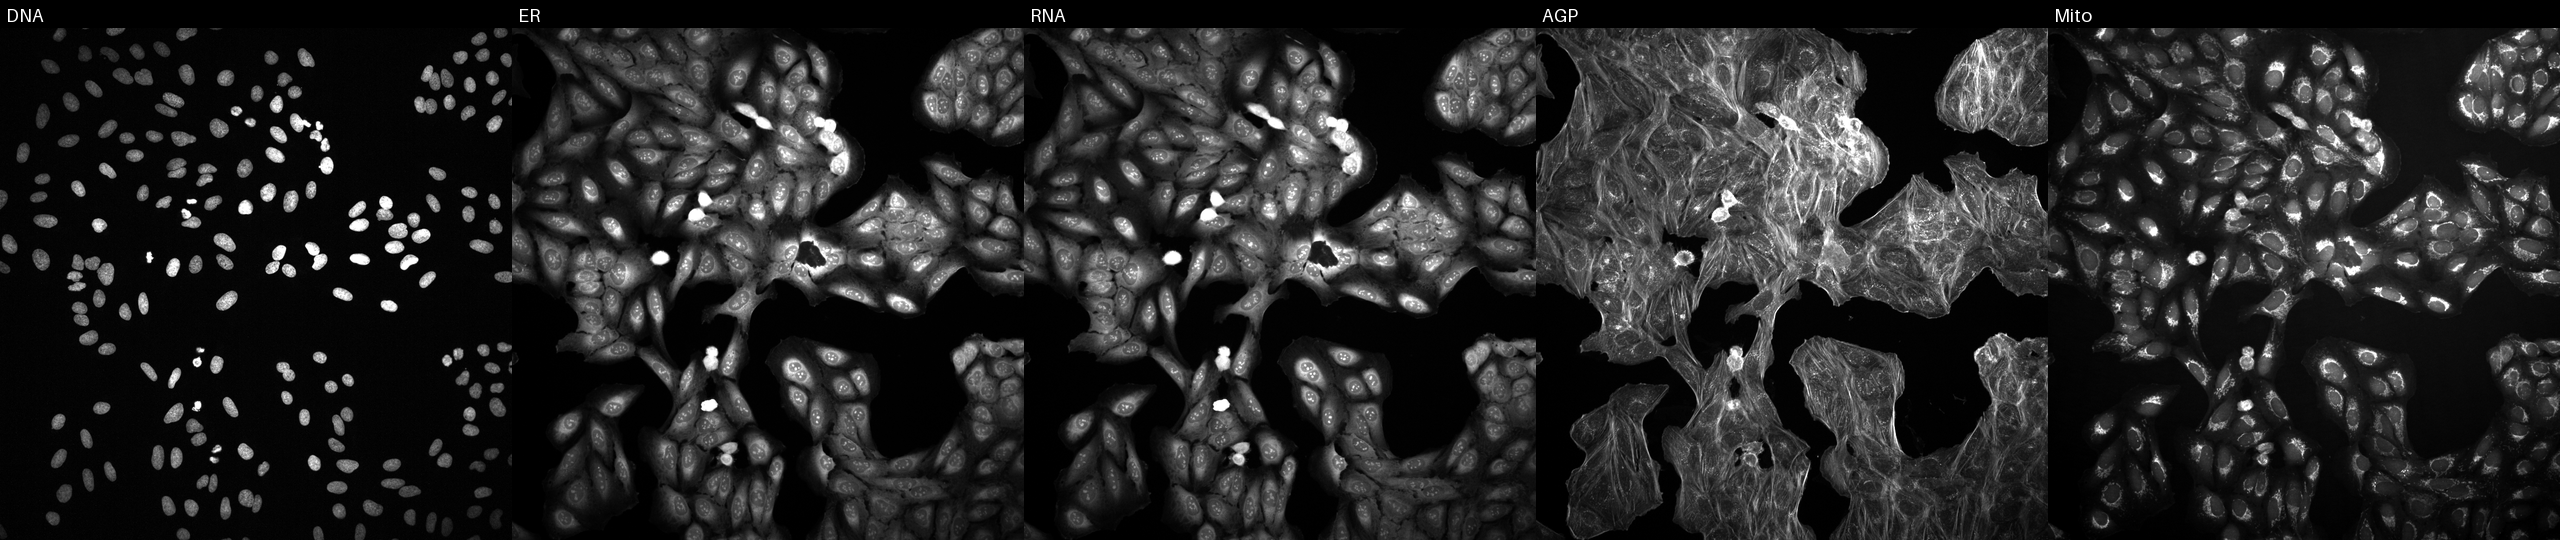
The five panels, left to right, show DNA, ER, RNA, AGP, and Mito. U2OS osteosarcoma cells exposed to DMSO alone as a negative control (JUMP id JCP2022_033924). Cell Painting assay, JUMP-CP dataset.